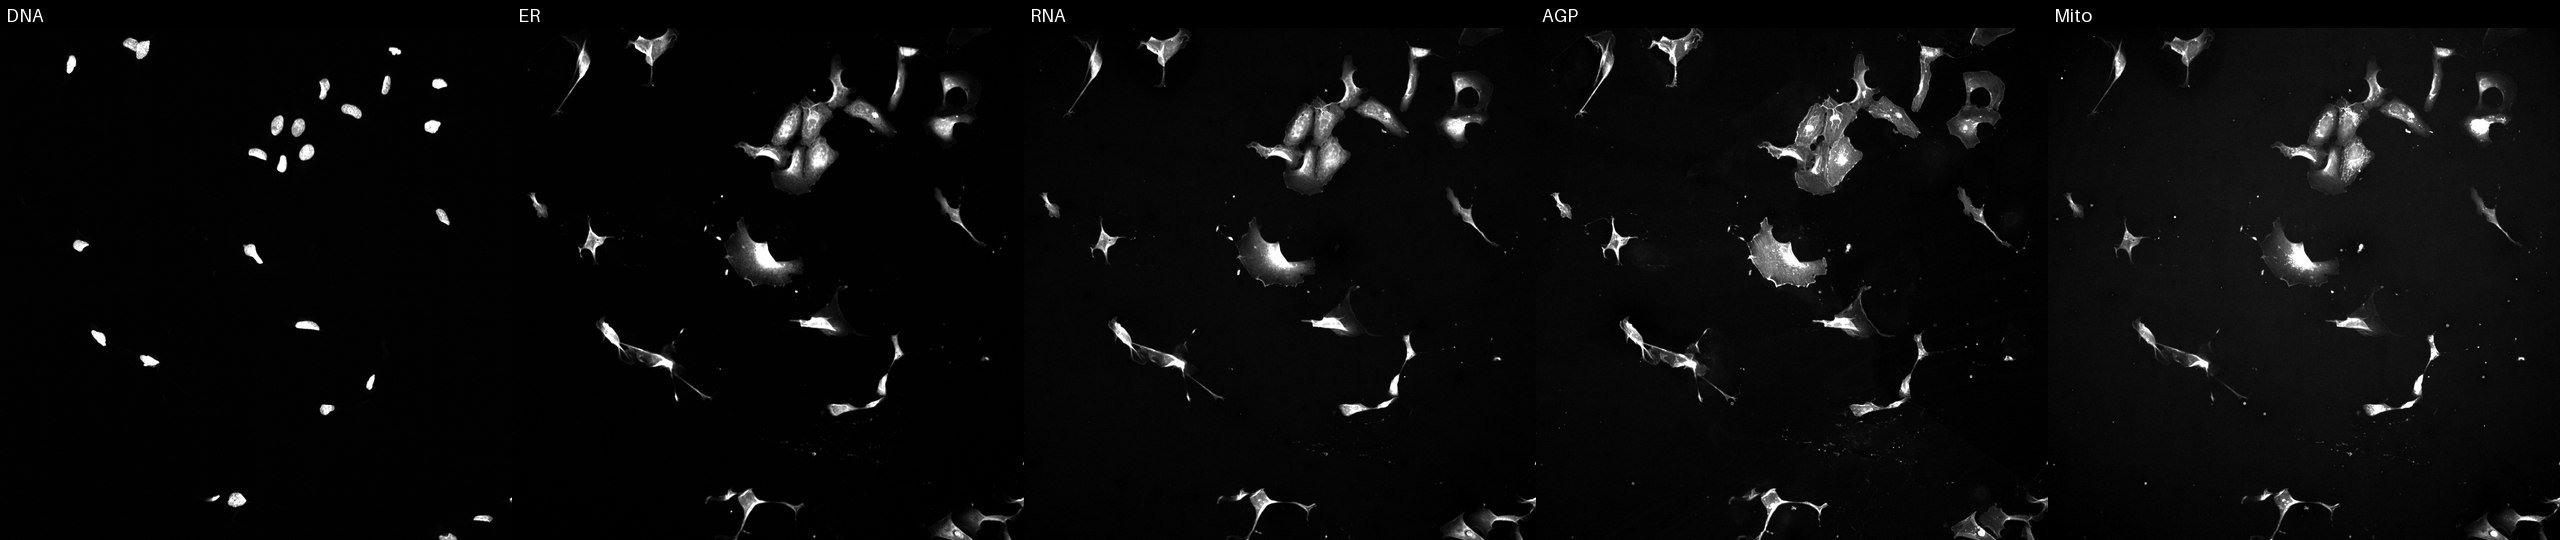
U2OS cells, Cell Painting assay, perturbed with a small-molecule compound (JUMP id JCP2022_052804). The five panels, left to right, show DNA (nuclei); ER (endoplasmic reticulum); RNA (nucleoli and cytoplasmic RNA); AGP (actin cytoskeleton, Golgi, and plasma membrane); Mito (mitochondria). Each panel is percentile-stretched 16-bit fluorescence. Source 5, plate ACPJUM051, well C19.